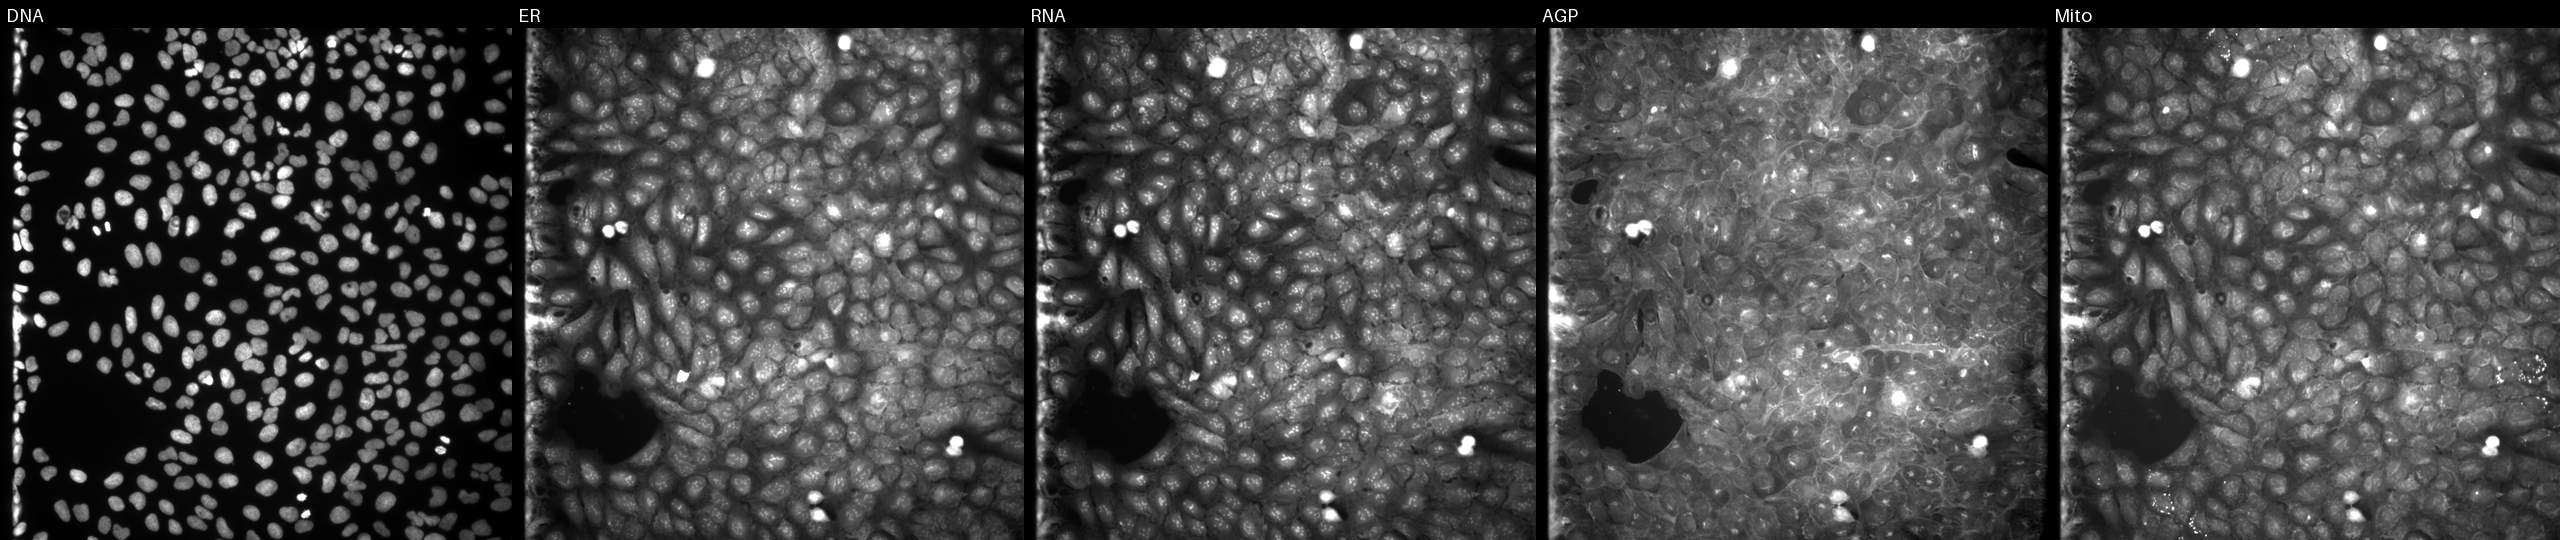
Five-channel Cell Painting image of U2OS cells perturbed with a small-molecule compound (InChIKey UNPQPNWCRBYUAP-UHFFFAOYSA-N) (JUMP id JCP2022_090365). From left to right: Hoechst 33342, concanavalin A, SYTO 14, phalloidin and WGA, MitoTracker. Source 9, plate GR00003381, well B14.